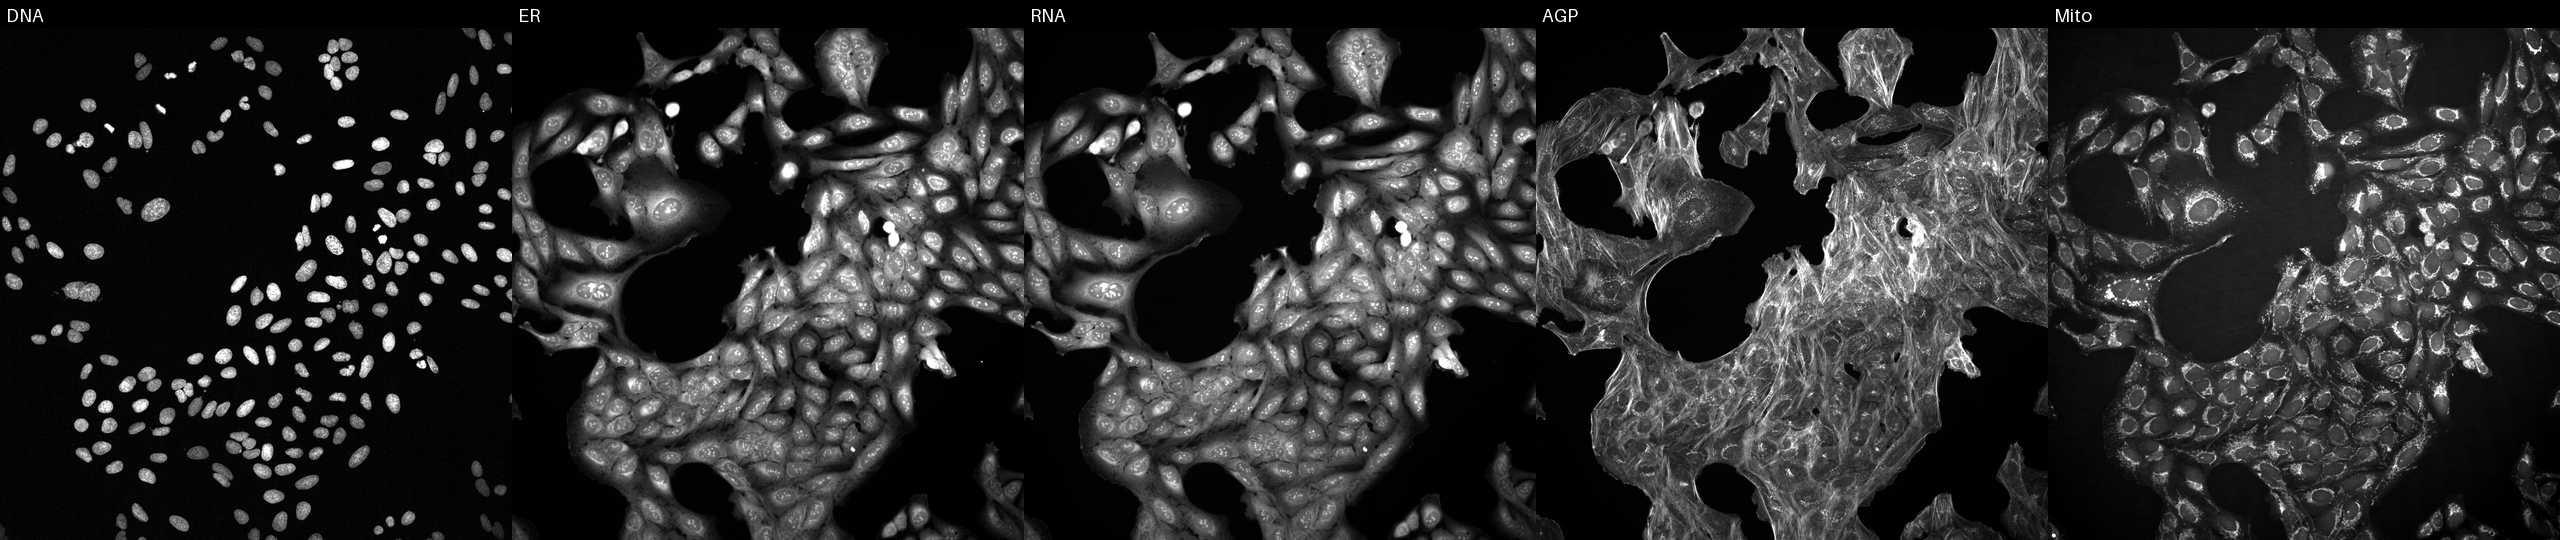
High-content fluorescence microscopy (Cell Painting). Cell line: U2OS. Perturbation: exposed to the positive-control compound dexamethasone (JUMP id JCP2022_025848). From left to right: DNA, ER, RNA, AGP, and Mito. Source 2, plate 1053601763, well G24.